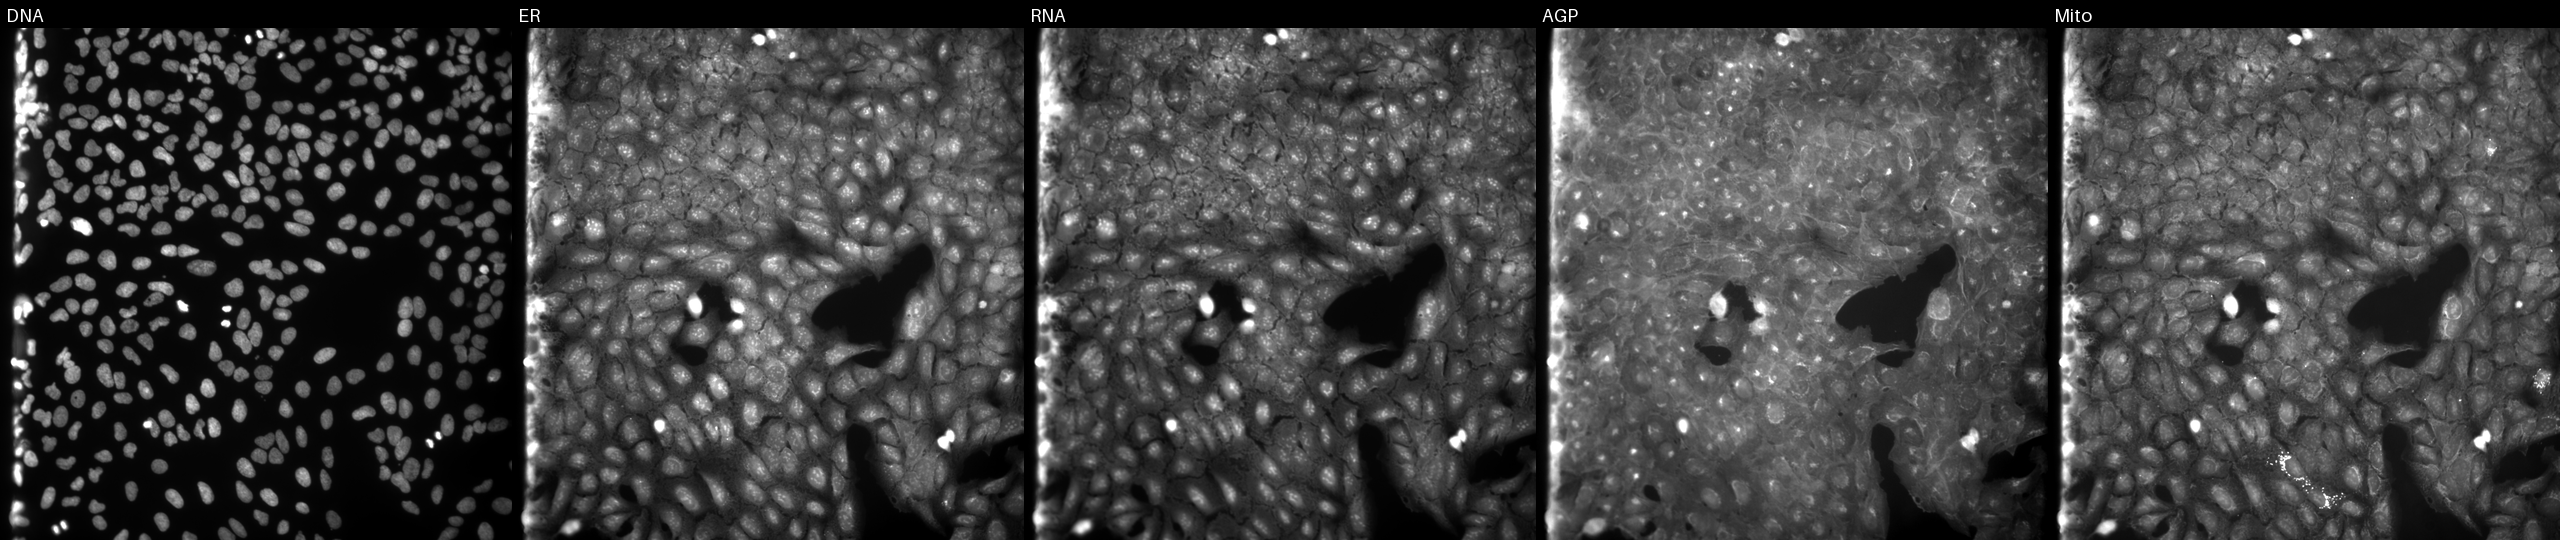
Five-channel Cell Painting image of U2OS cells perturbed with a small-molecule compound [SMILES: C=c1c(=Cc2sc(=O)n(C(C)C)c2O)cc(C)n1-c1ccncc1] (JUMP id JCP2022_056068). Channels (left→right): DNA (nuclei); ER (endoplasmic reticulum); RNA (nucleoli and cytoplasmic RNA); AGP (actin cytoskeleton, Golgi, and plasma membrane); Mito (mitochondria).